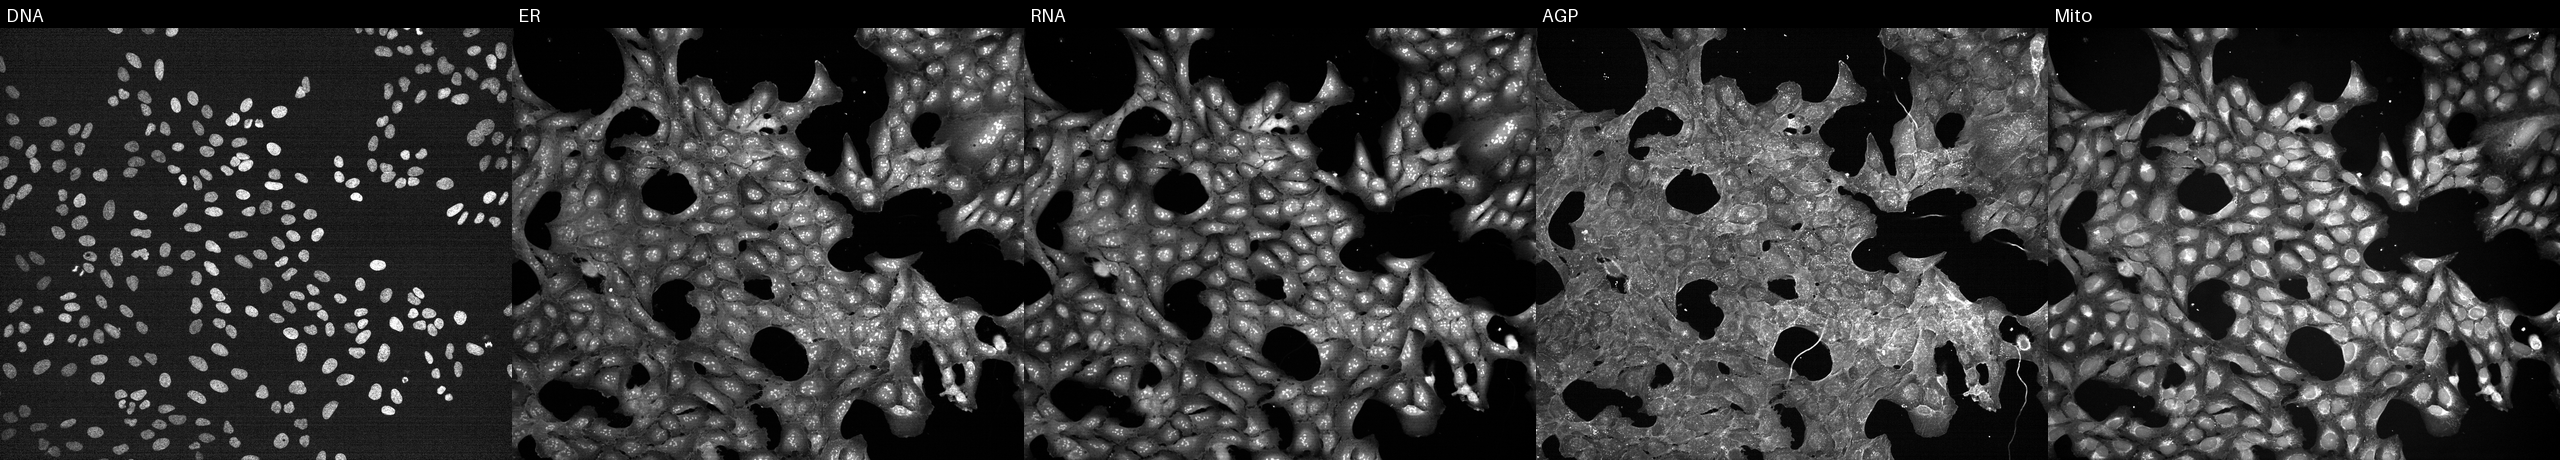
This image strip shows the five Cell Painting channels for a single field of U2OS cells treated with a small-molecule compound (InChIKey LPEPZBJOKDYZAD-UHFFFAOYSA-N) (JUMP id JCP2022_050861). Panels show, left to right, Hoechst 33342, concanavalin A, SYTO 14, phalloidin and WGA, MitoTracker. Source 7, plate CP1-SC1-25, well A08.